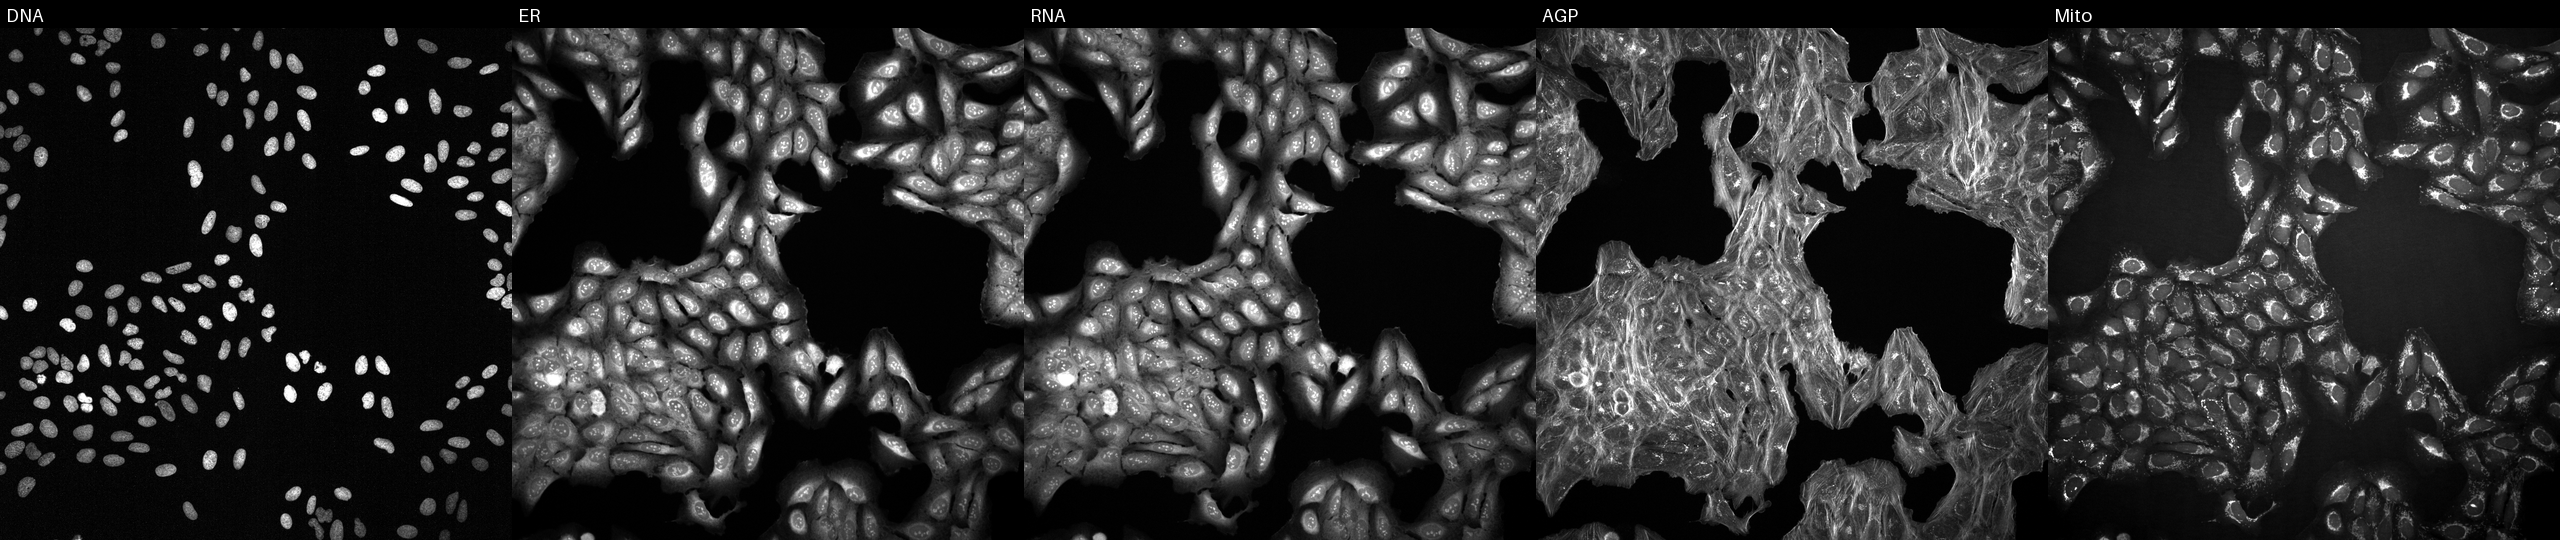
Five-channel Cell Painting image of U2OS cells treated with a small-molecule compound (InChIKey UFJGFNHRMPMALC-UHFFFAOYSA-N) [SMILES: CCOC(=O)c1c2c3c(cccc3[nH]c1=O)C(=O)c1ccccc1-2]. From left to right: DNA (nuclei); ER (endoplasmic reticulum); RNA (nucleoli and cytoplasmic RNA); AGP (actin cytoskeleton, Golgi, and plasma membrane); Mito (mitochondria). Source 2, plate 1053600674, well I19.